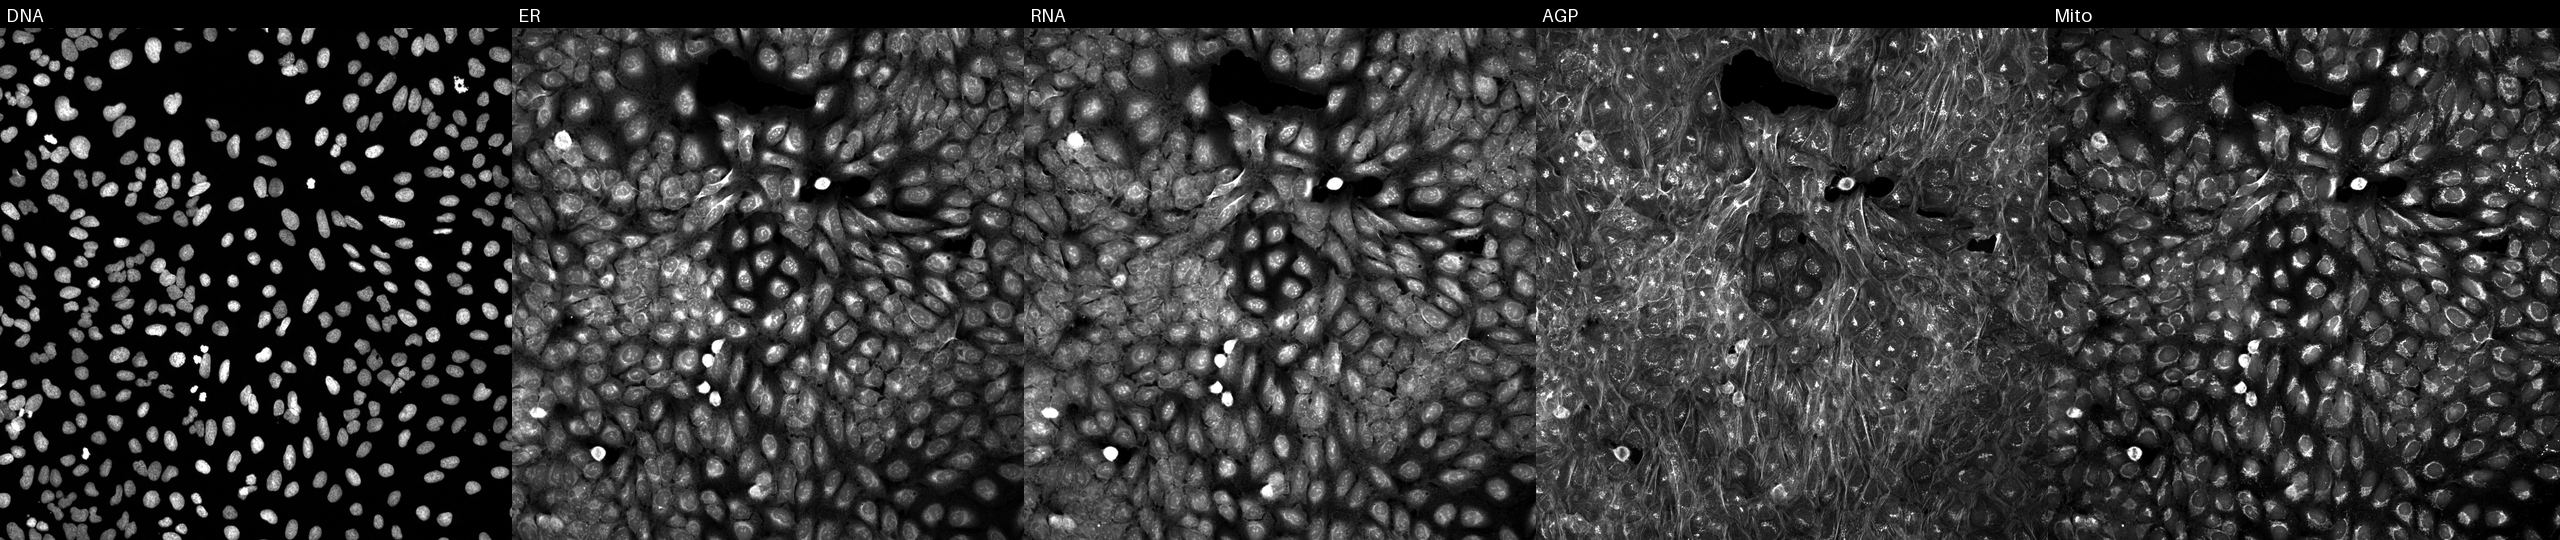
This image strip shows the five Cell Painting channels for a single field of U2OS cells treated with a small-molecule compound. Panels show, left to right, DNA, ER, RNA, AGP, and Mito. Source 5, plate ACPJUM012, well F23.